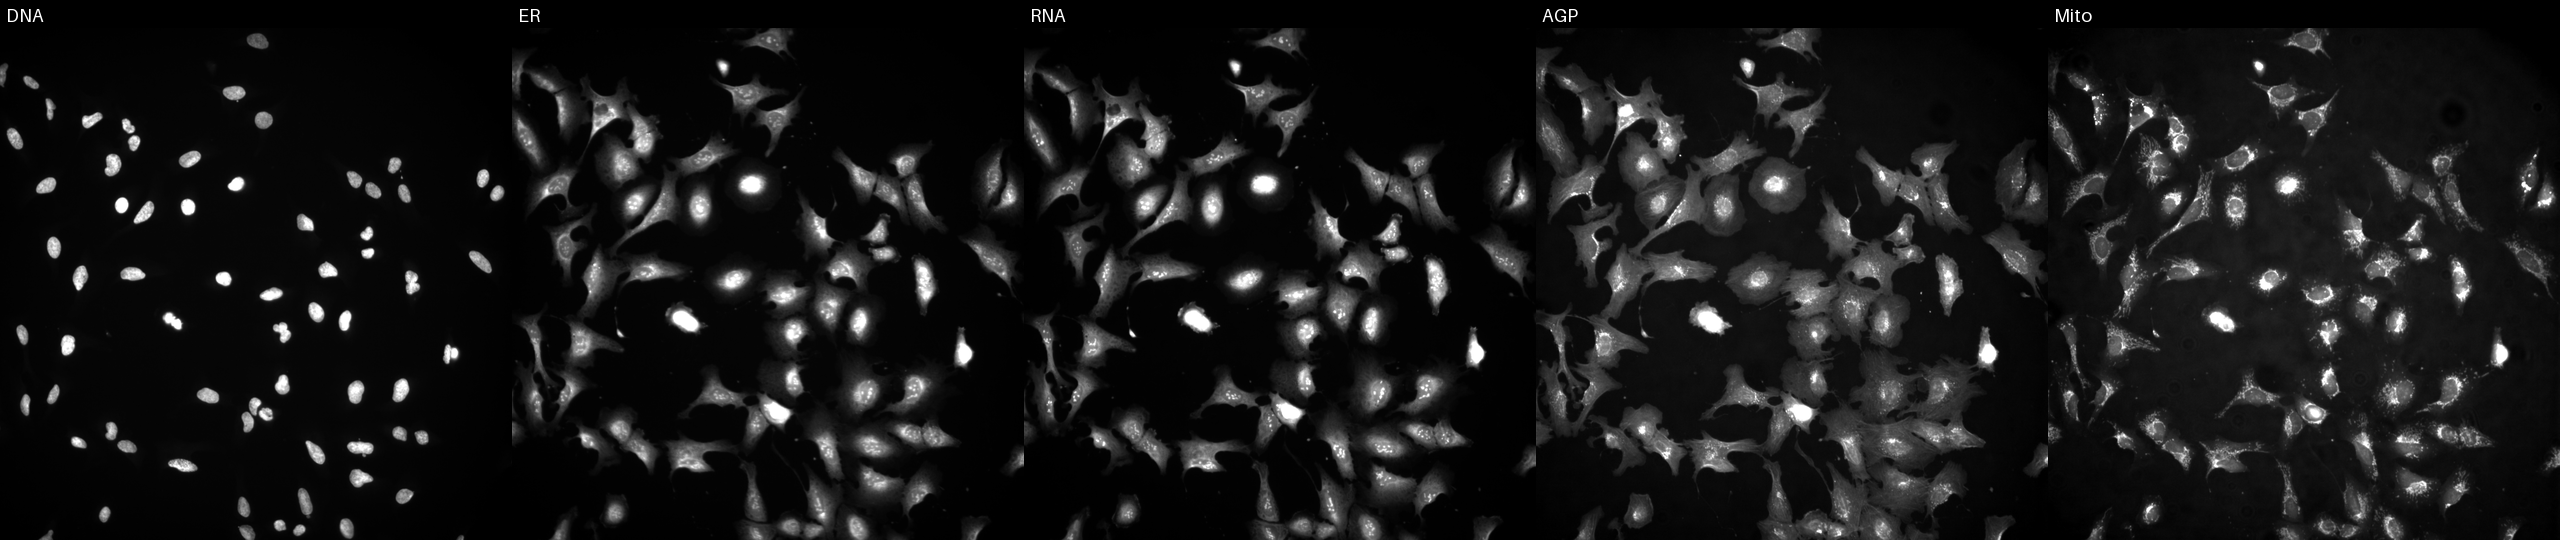
High-content fluorescence microscopy (Cell Painting). Cell line: U2OS. Perturbation: overexpressing SEC22C via ORF transduction (JUMP id JCP2022_901948). From left to right: DNA (nuclei); ER (endoplasmic reticulum); RNA (nucleoli and cytoplasmic RNA); AGP (actin cytoskeleton, Golgi, and plasma membrane); Mito (mitochondria).